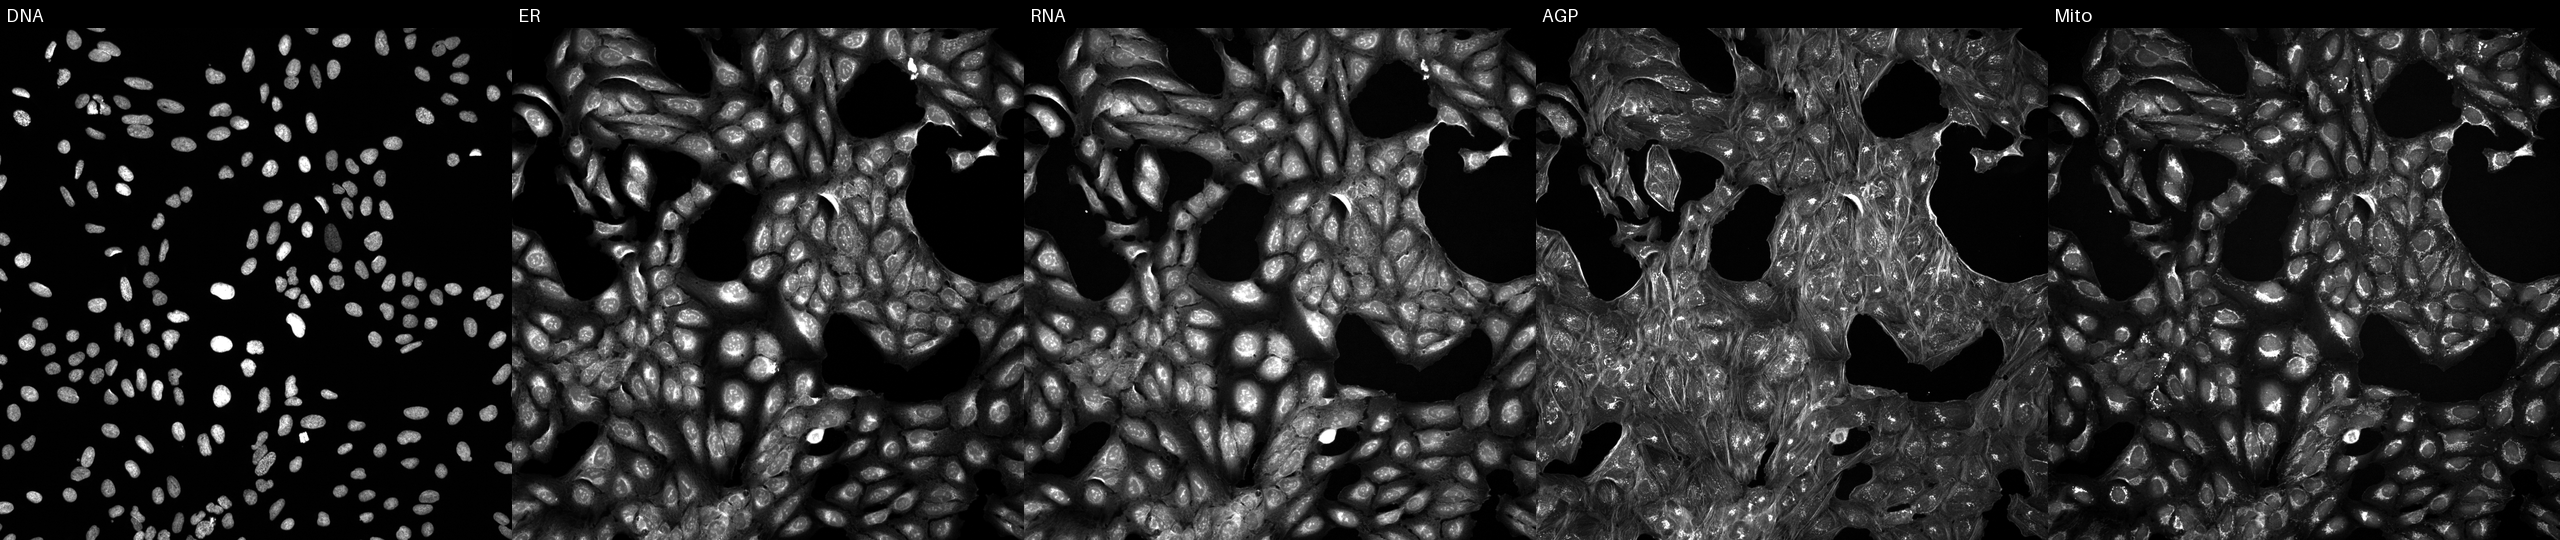
JUMP Cell Painting — TARGET2 plate. U2OS cells perturbed with a small-molecule compound (InChIKey HFYPTENHTPNXGP-UHFFFAOYSA-N) (JUMP id JCP2022_029951). Channels (left→right): DNA, ER, RNA, AGP, and Mito.